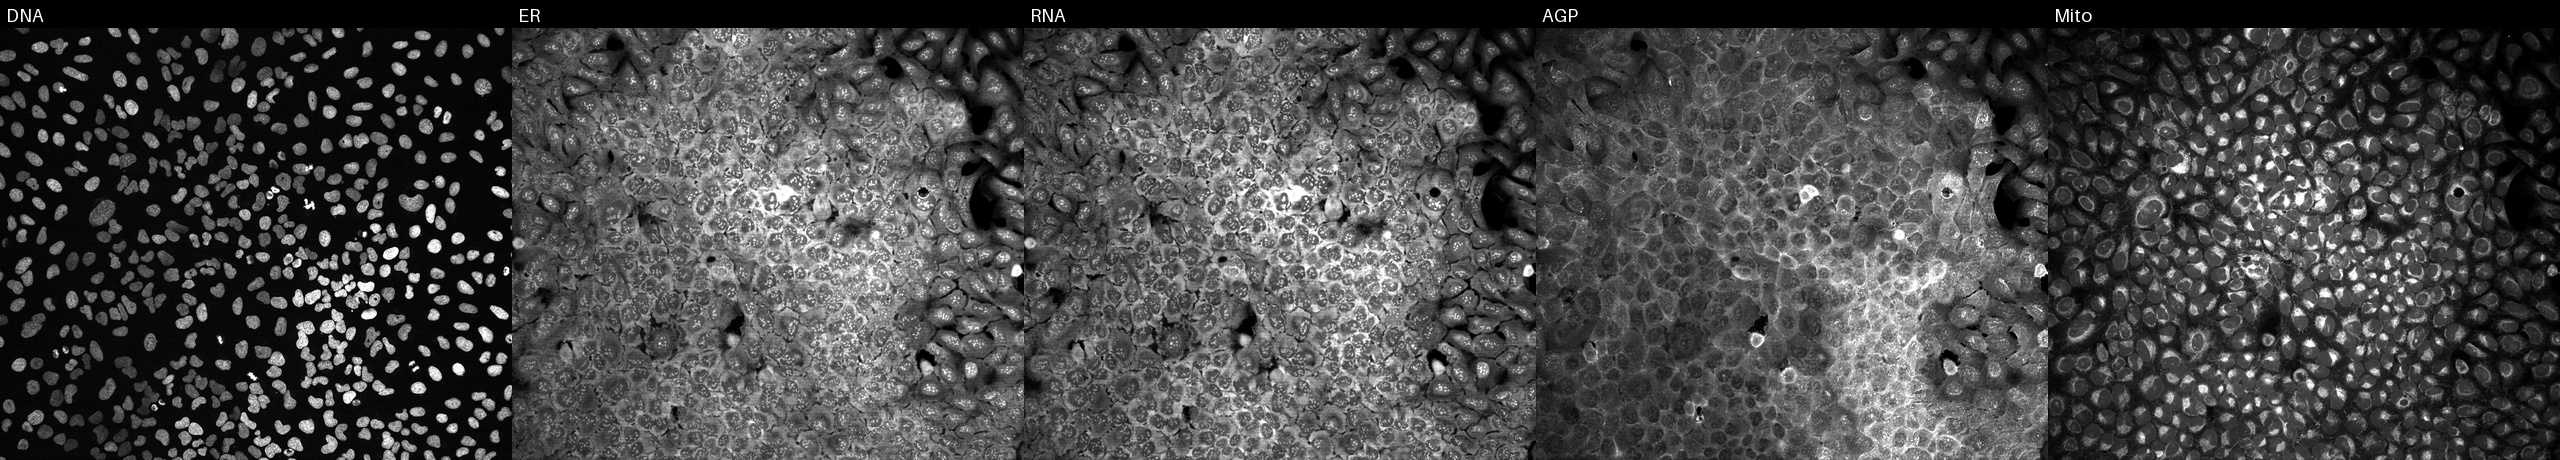
High-content fluorescence microscopy (Cell Painting). Cell line: U2OS. Perturbation: with PGPEP1L knocked out by CRISPR. From left to right: DNA, ER, RNA, AGP, and Mito.